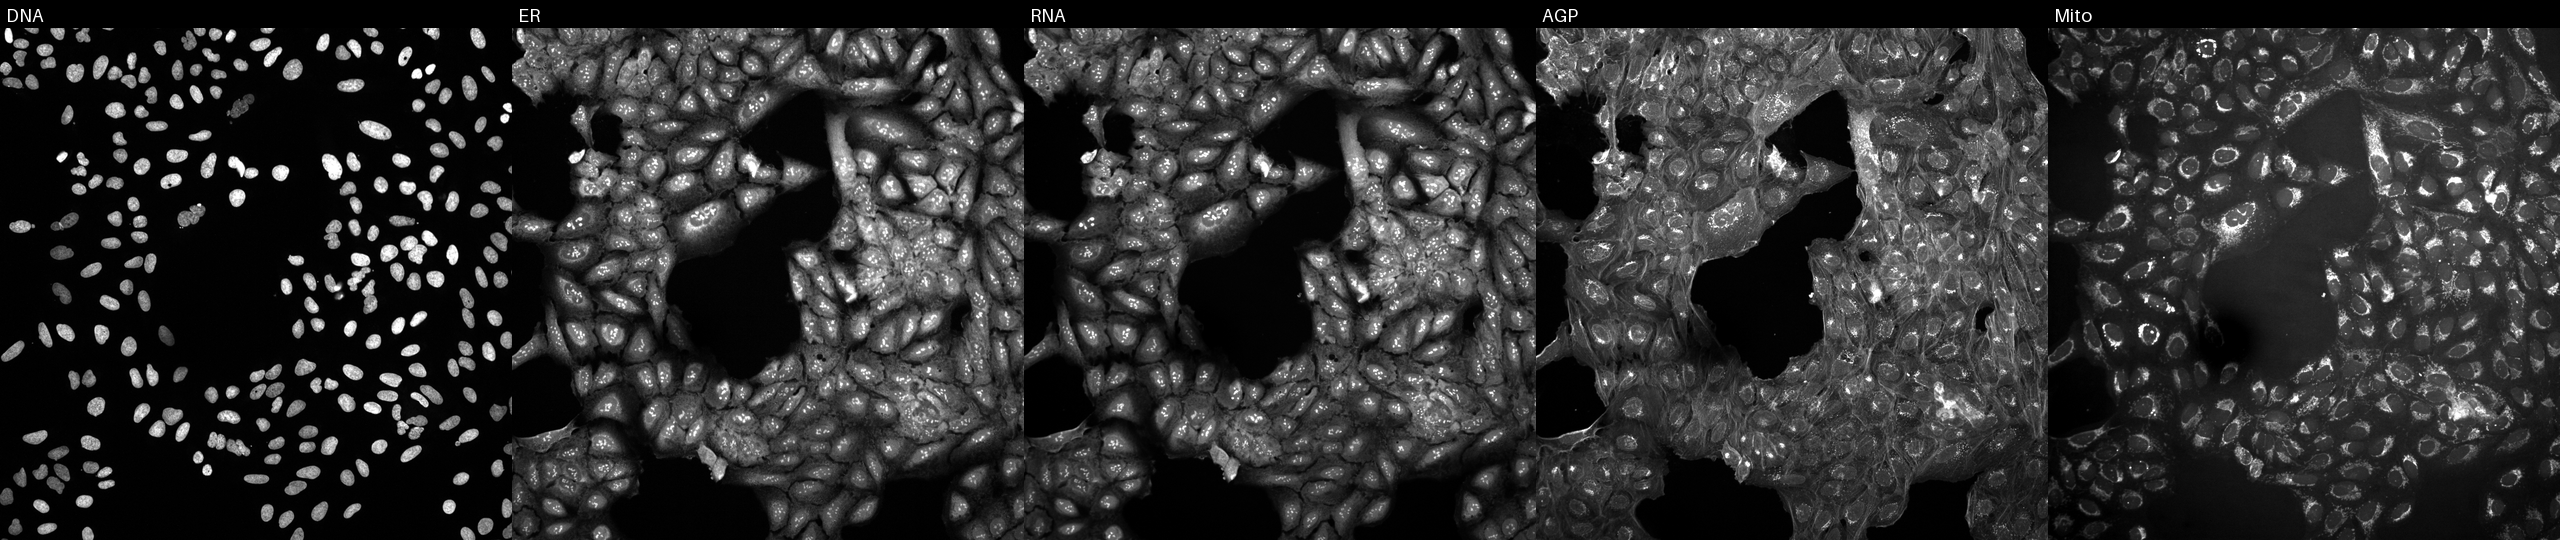
High-content fluorescence microscopy (Cell Painting). Cell line: U2OS. Perturbation: perturbed with a small-molecule compound [SMILES: COCCN1CCN(C(=O)Cn2cc(C)cn2)C2CS(=O)(=O)CC21]. Panels show, left to right, DNA, ER, RNA, AGP, and Mito. Source 10, plate Dest210531-152149, well G08.